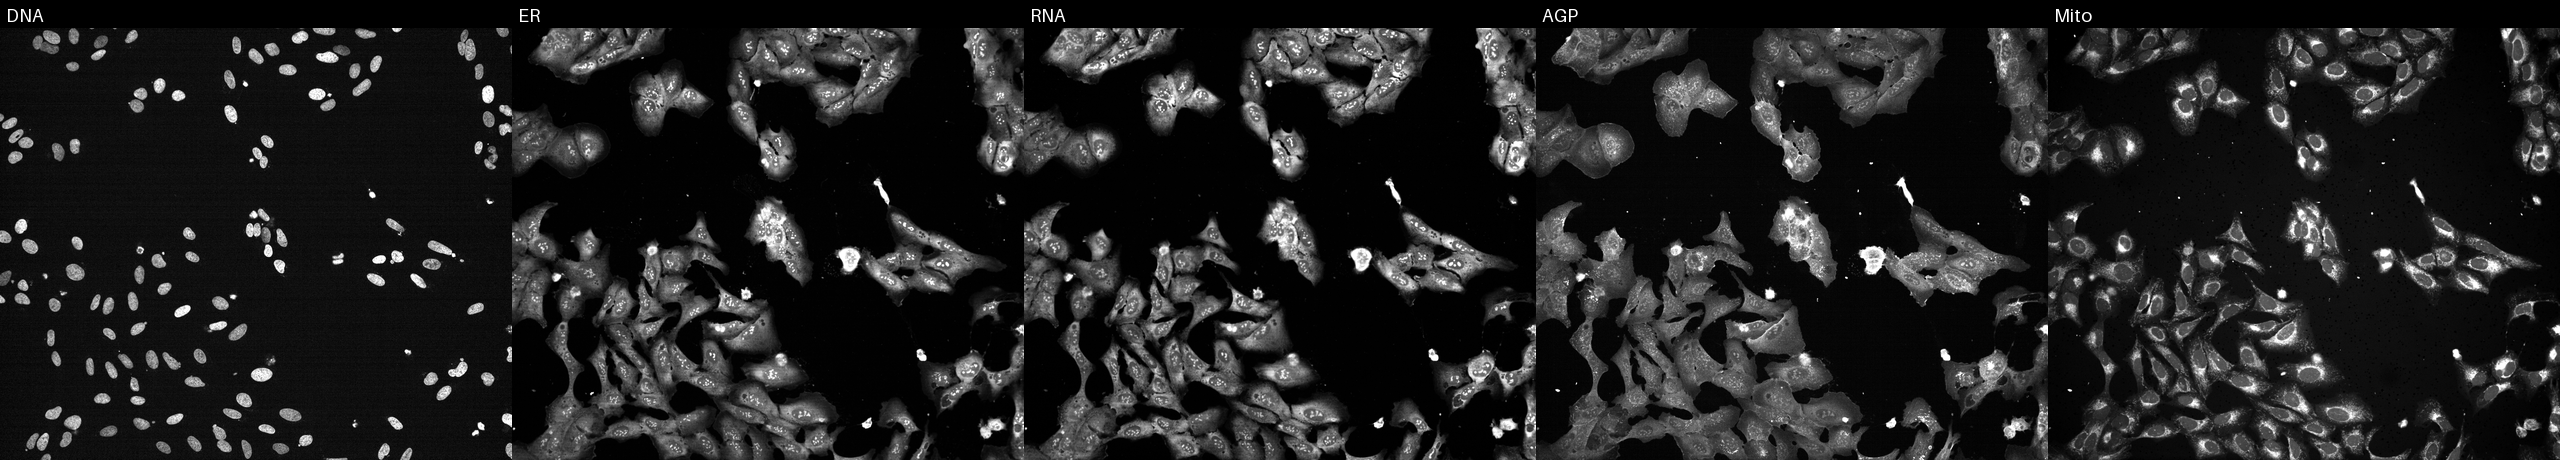
High-content fluorescence microscopy (Cell Painting). Cell line: U2OS. Perturbation: with POLR2B knocked out by CRISPR. Panels show, left to right, DNA, ER, RNA, AGP, and Mito.